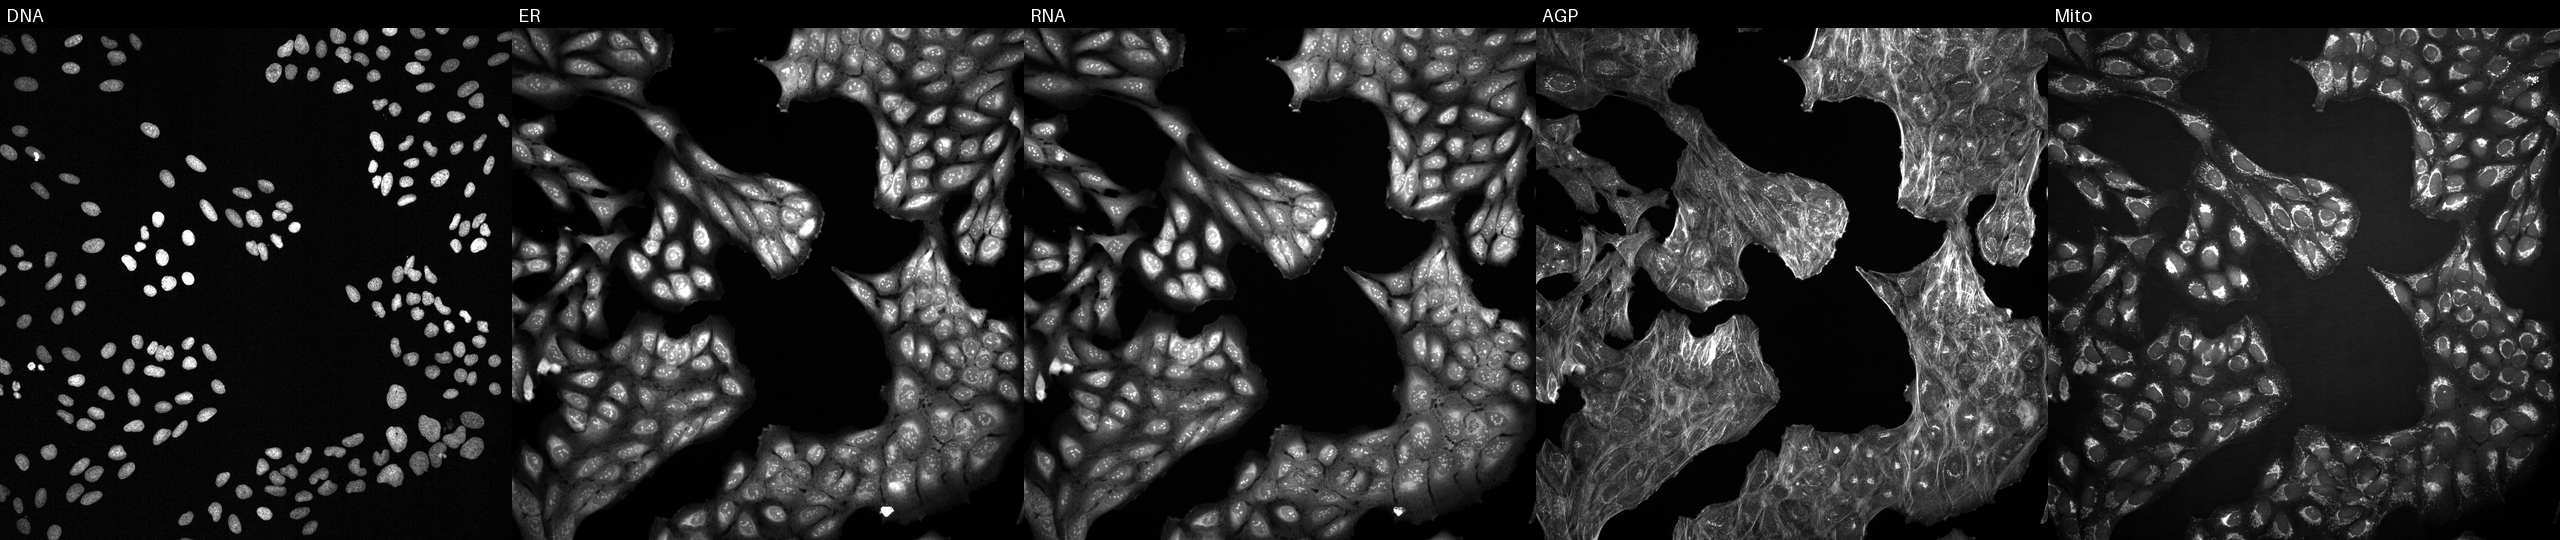
Five-channel Cell Painting image of U2OS cells treated with a small-molecule compound (InChIKey FMYGNANMYYHBSU-UHFFFAOYSA-N). Panels show, left to right, DNA, ER, RNA, AGP, and Mito.